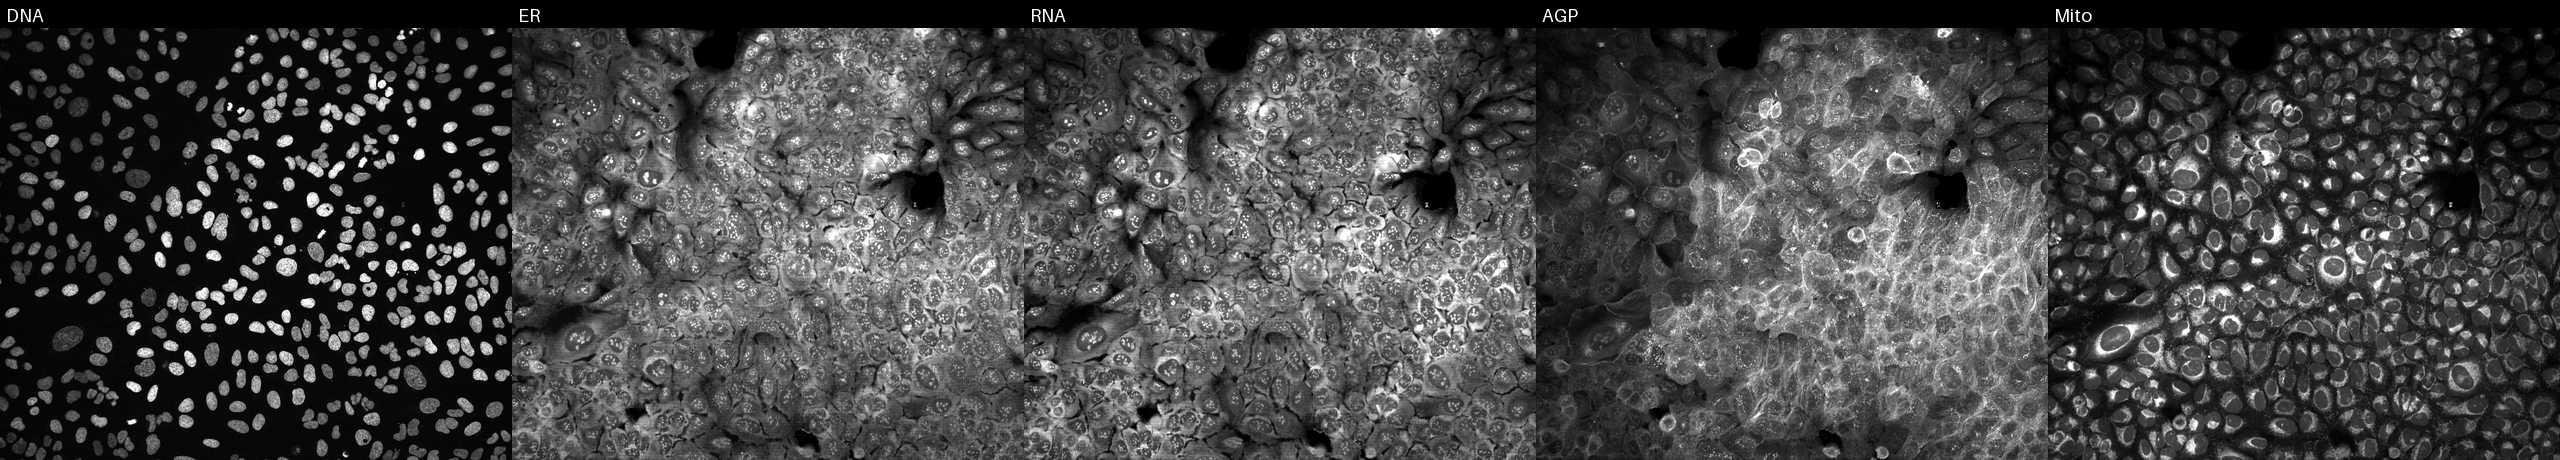
High-content fluorescence microscopy (Cell Painting). Cell line: U2OS. Perturbation: with RNPEP knocked out by CRISPR. The five panels, left to right, show DNA (nuclei); ER (endoplasmic reticulum); RNA (nucleoli and cytoplasmic RNA); AGP (actin cytoskeleton, Golgi, and plasma membrane); Mito (mitochondria). Source 13, plate CP-CC9-R6-19, well O15.